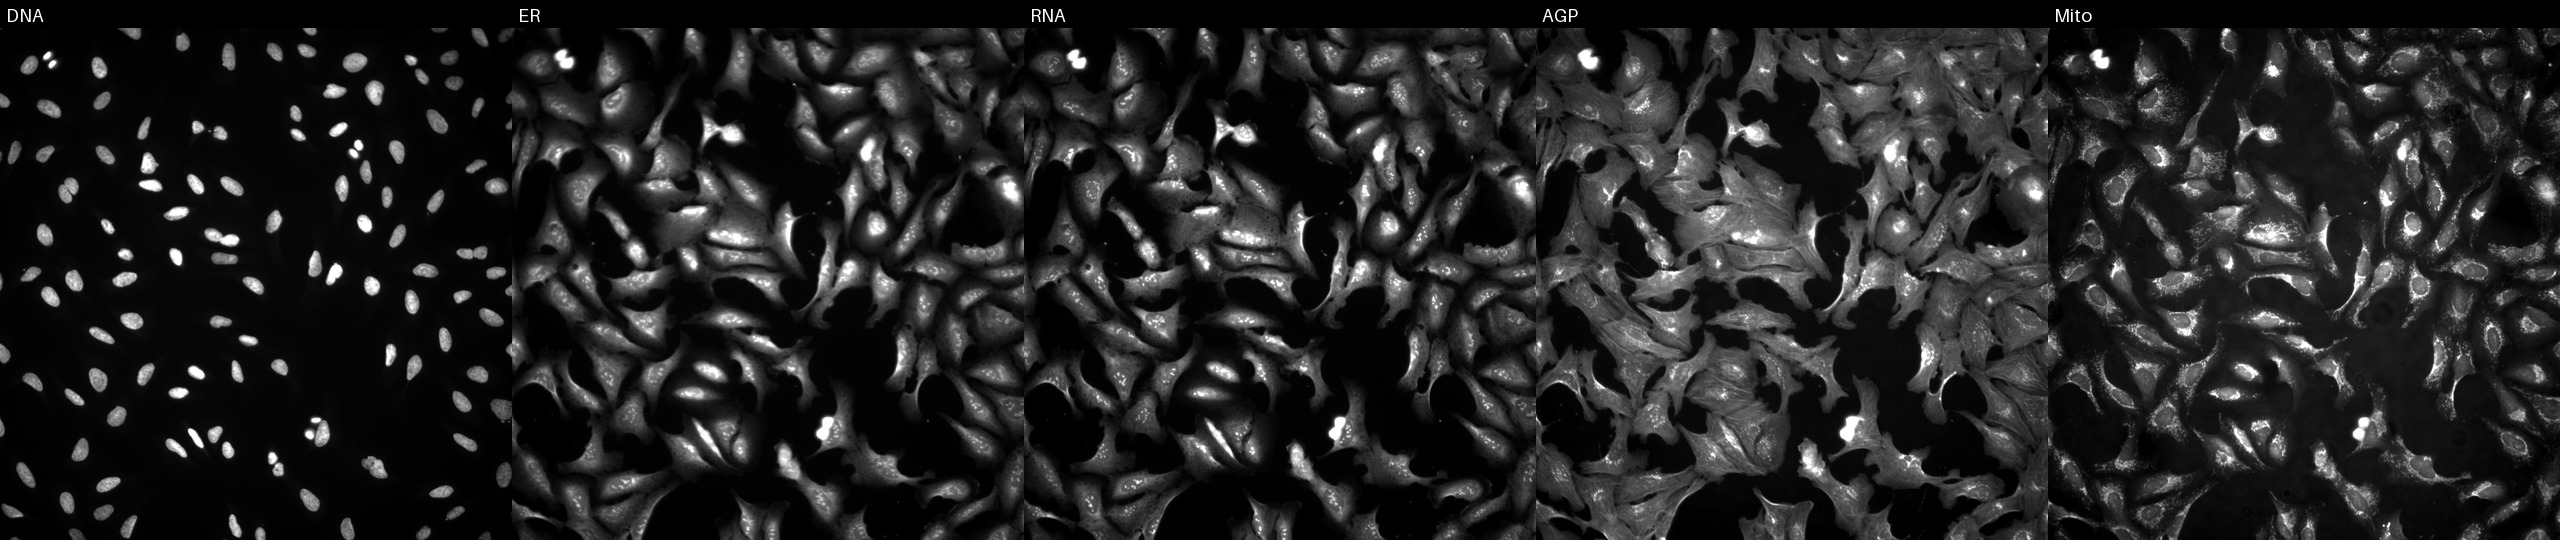
High-content fluorescence microscopy (Cell Painting). Cell line: U2OS. Perturbation: transduced with an ORF construct for H2BC7 (JUMP id JCP2022_901771). Panels show, left to right, DNA (nuclei); ER (endoplasmic reticulum); RNA (nucleoli and cytoplasmic RNA); AGP (actin cytoskeleton, Golgi, and plasma membrane); Mito (mitochondria).